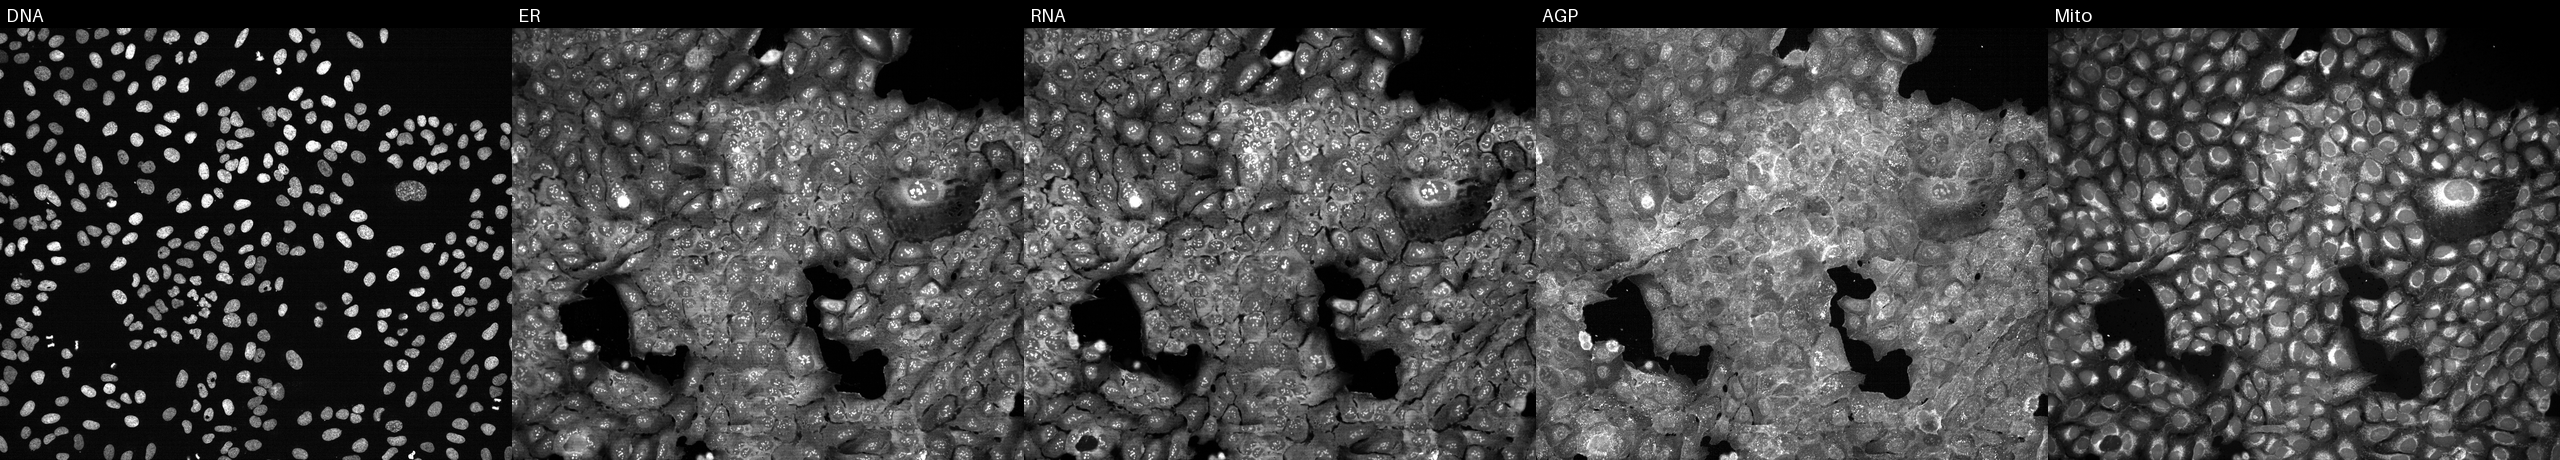
U2OS cells, Cell Painting assay, following CRISPR knockout of UCP1 (JUMP id JCP2022_807505). From left to right: DNA, ER, RNA, AGP, and Mito. Each panel is percentile-stretched 16-bit fluorescence.